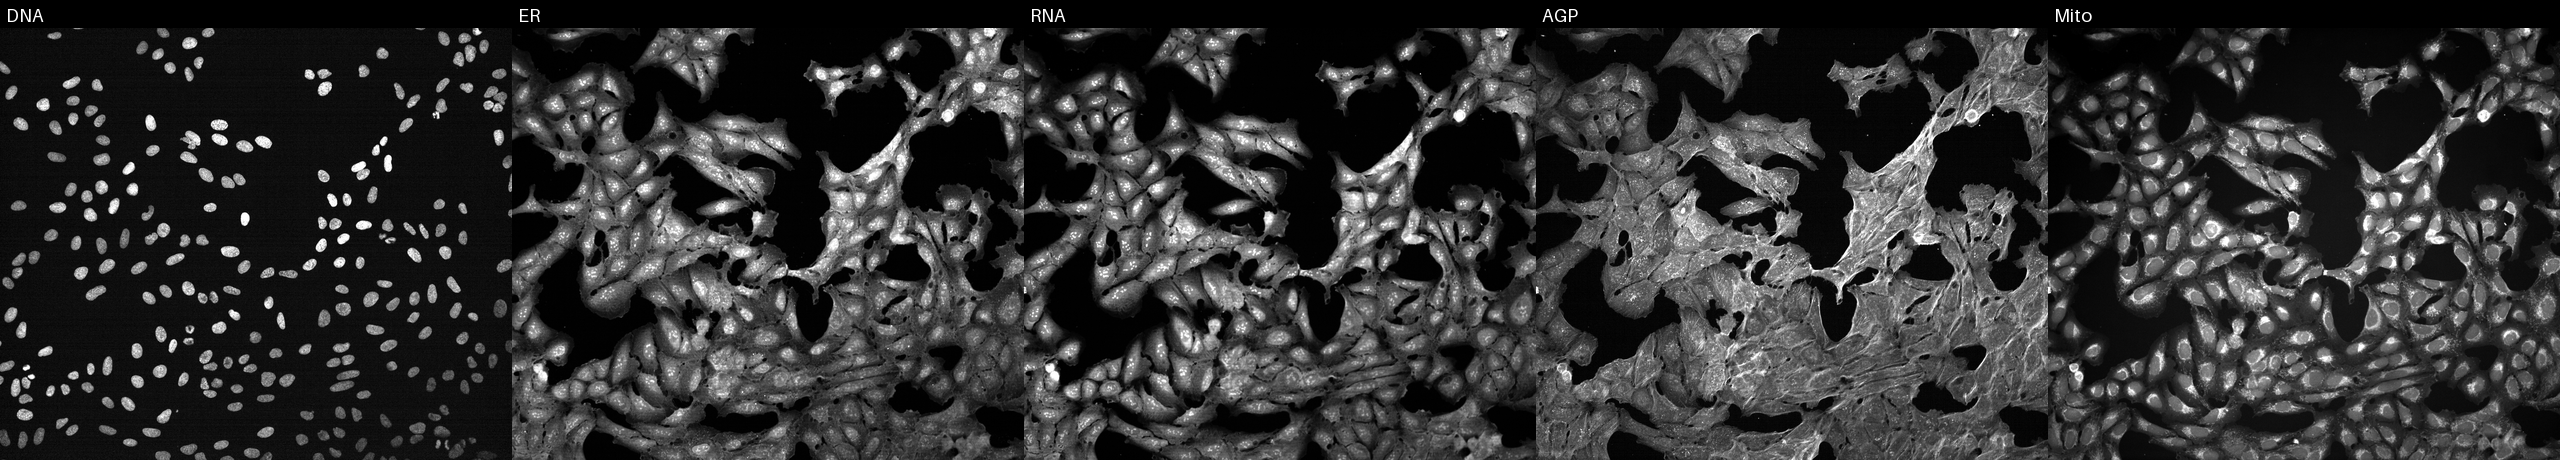
Five-channel Cell Painting image of U2OS cells perturbed with a small-molecule compound (InChIKey TZDUHAJSIBHXDL-UHFFFAOYSA-N) (JUMP id JCP2022_087693). From left to right: DNA, ER, RNA, AGP, and Mito. Source 7, plate CP3-SC1-25, well O18.